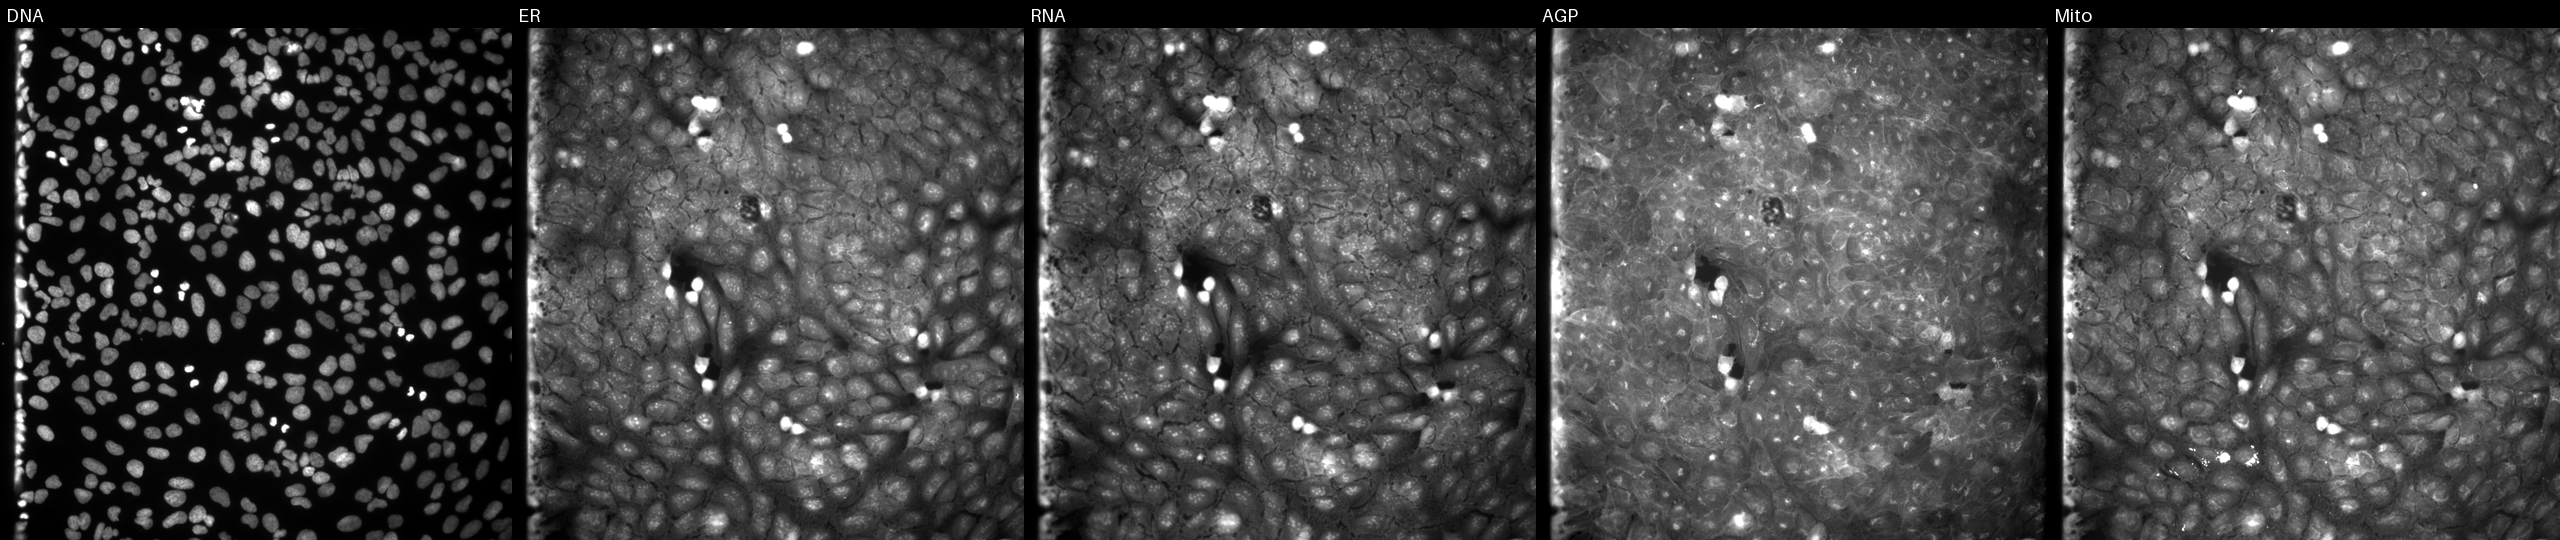
U2OS cells, Cell Painting assay, exposed to a small-molecule compound (InChIKey ONSLUPSVKNTZEN-UHFFFAOYSA-N) [SMILES: COc1ccc(C2SCC(=O)N2c2c(C)n(C)n(-c3ccccc3)c2=O)c(OC)c1] (JUMP id JCP2022_064972). Panels show, left to right, Hoechst 33342, concanavalin A, SYTO 14, phalloidin and WGA, MitoTracker. Each panel is percentile-stretched 16-bit fluorescence.